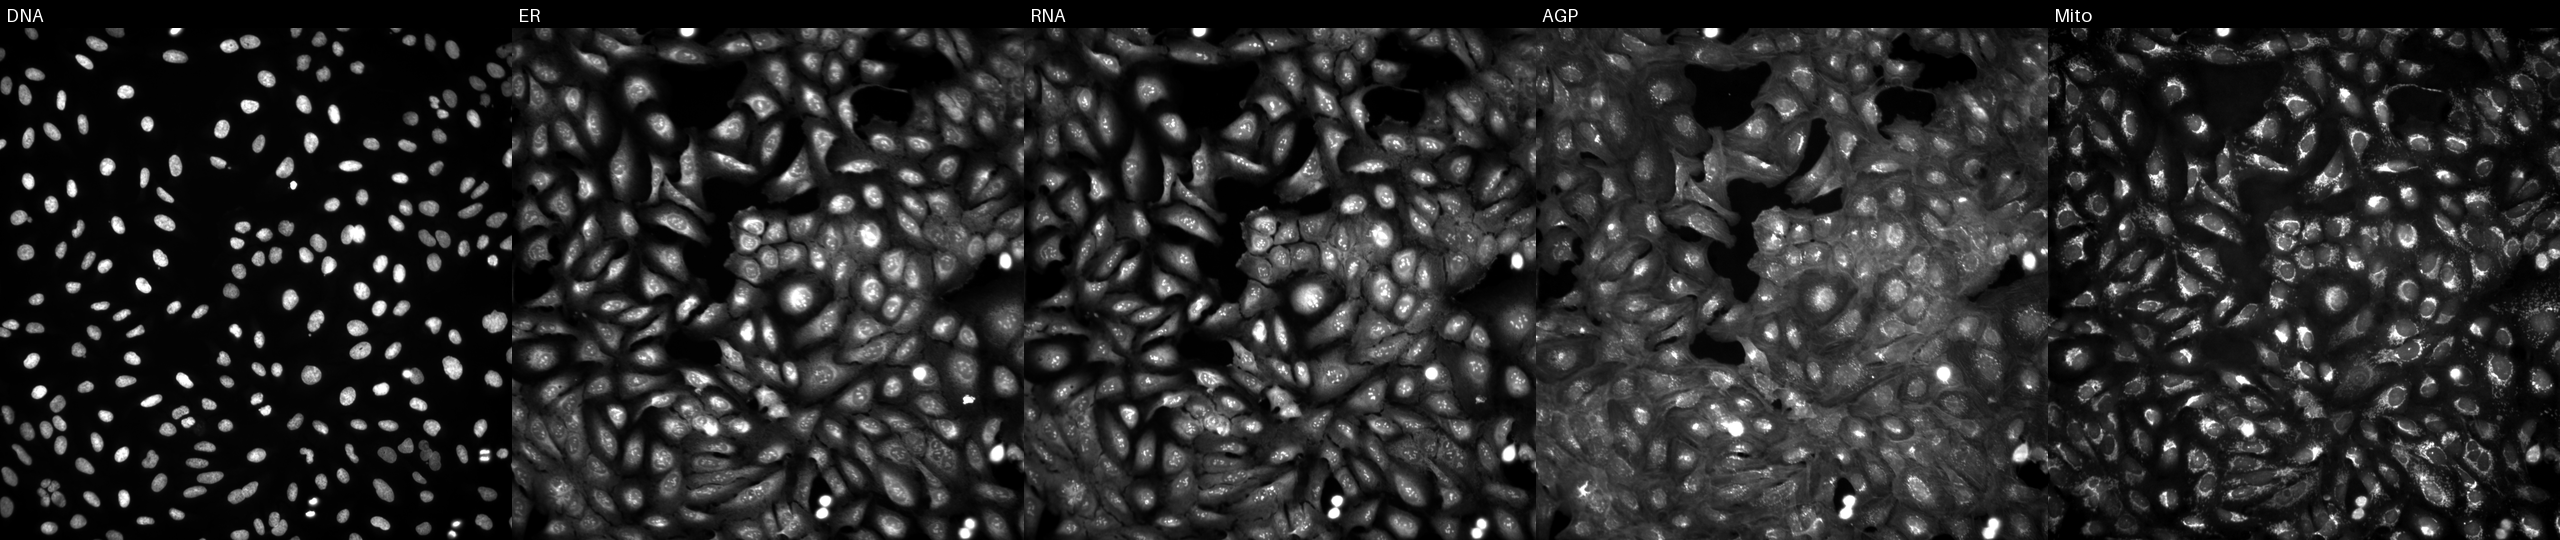
This image strip shows the five Cell Painting channels for a single field of U2OS cells untreated (empty-well control). From left to right: DNA, ER, RNA, AGP, and Mito.